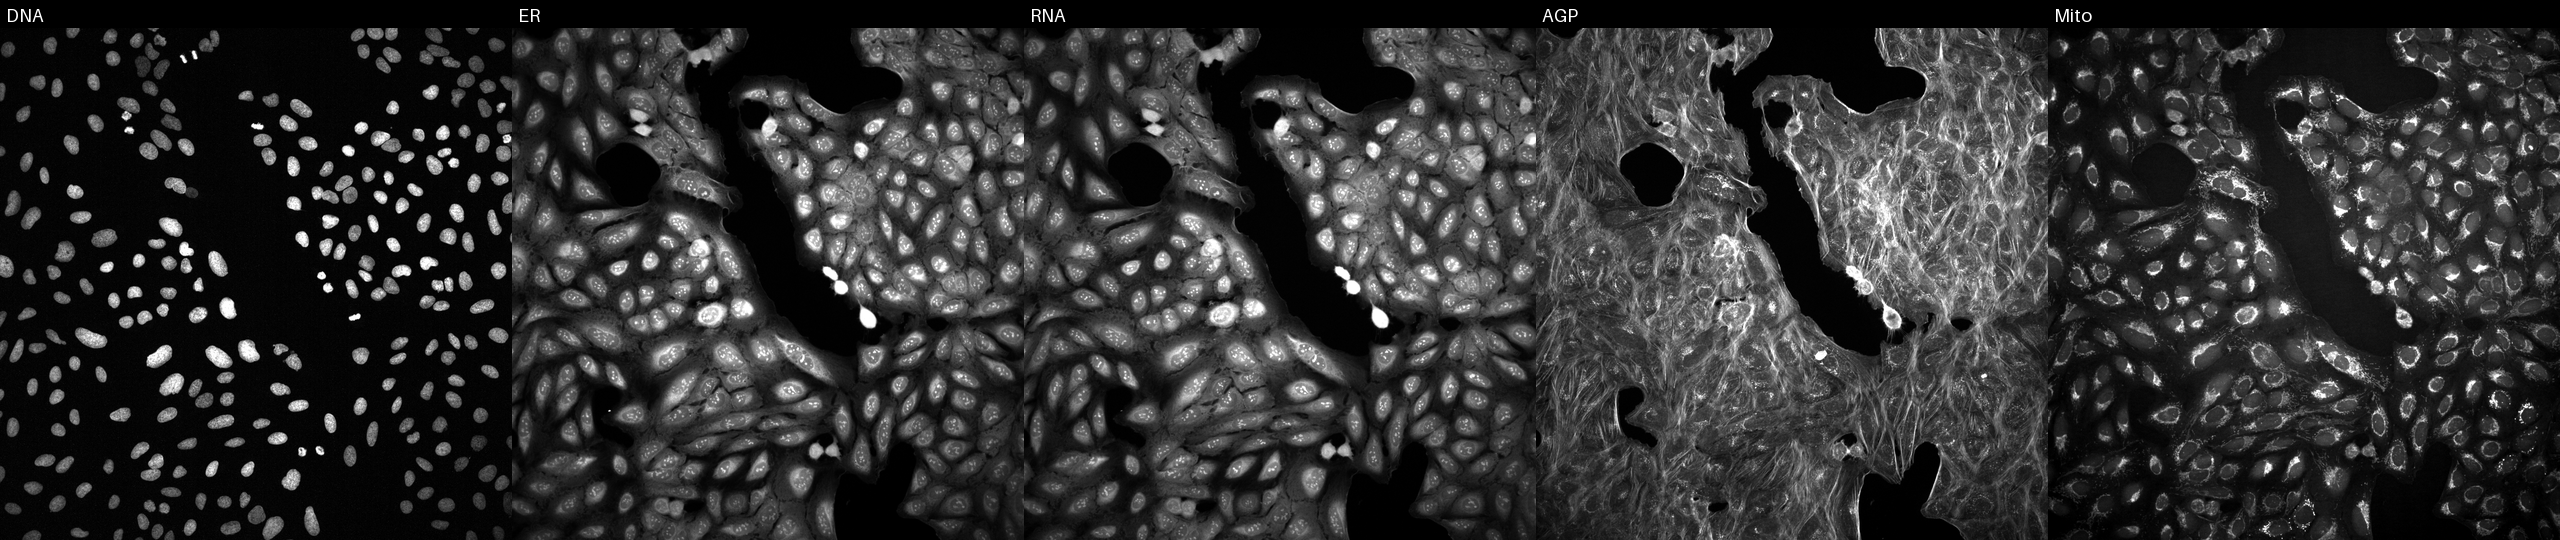
Five-channel Cell Painting image of U2OS cells with an unidentified perturbation (not annotated in JUMP metadata). Panels show, left to right, DNA (nuclei); ER (endoplasmic reticulum); RNA (nucleoli and cytoplasmic RNA); AGP (actin cytoskeleton, Golgi, and plasma membrane); Mito (mitochondria). Source 2, plate 1053601756, well B06.